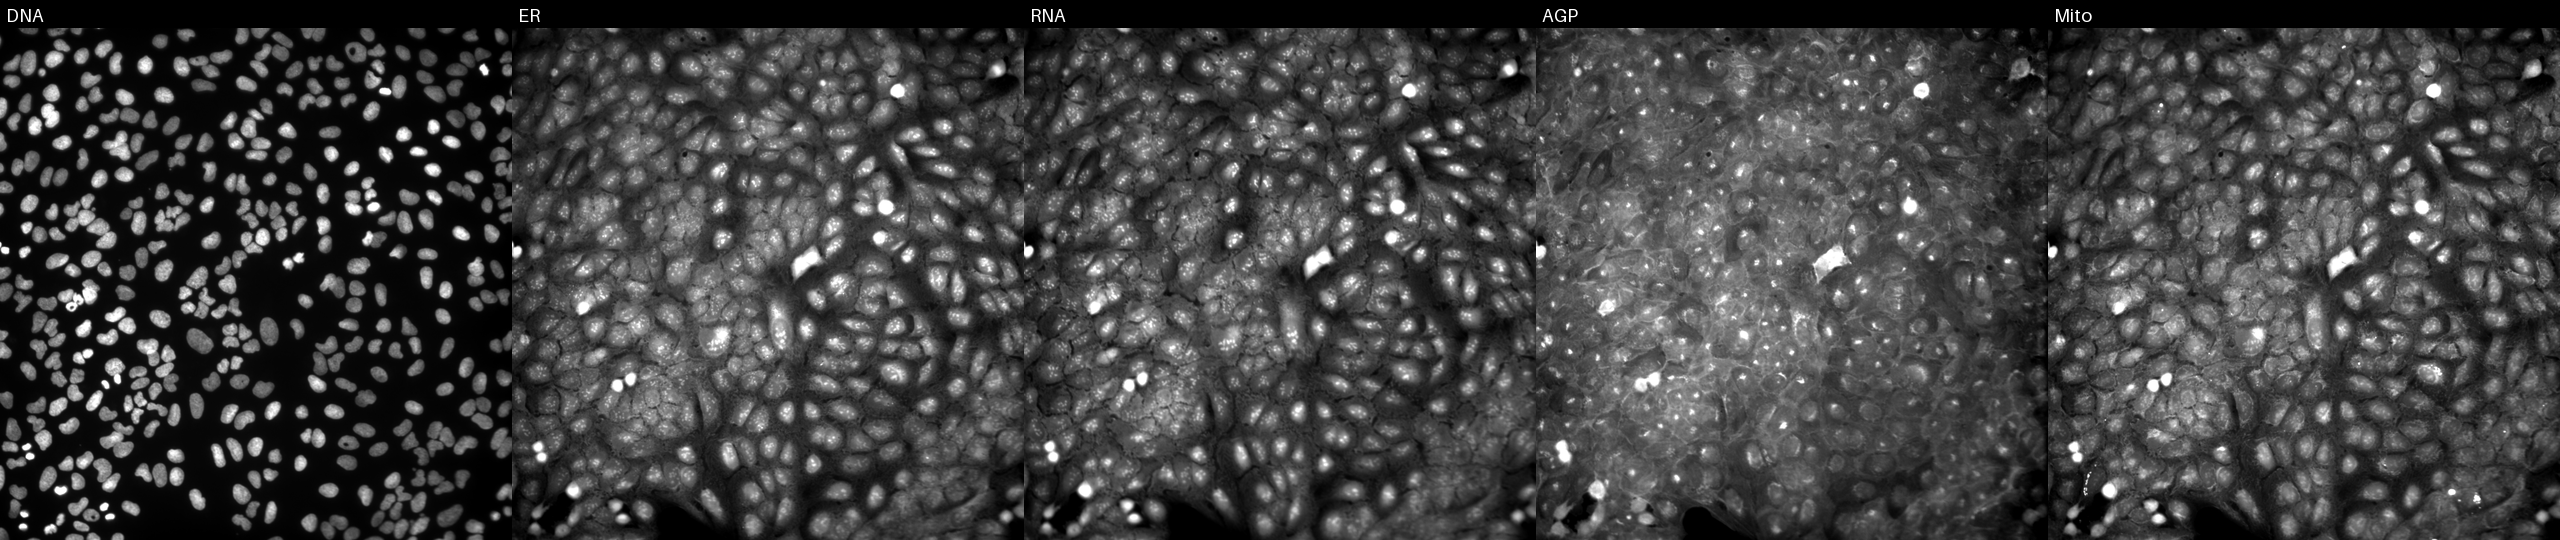
High-content fluorescence microscopy (Cell Painting). Cell line: U2OS. Perturbation: exposed to a small-molecule compound (JUMP id JCP2022_046808). The five panels, left to right, show DNA, ER, RNA, AGP, and Mito.